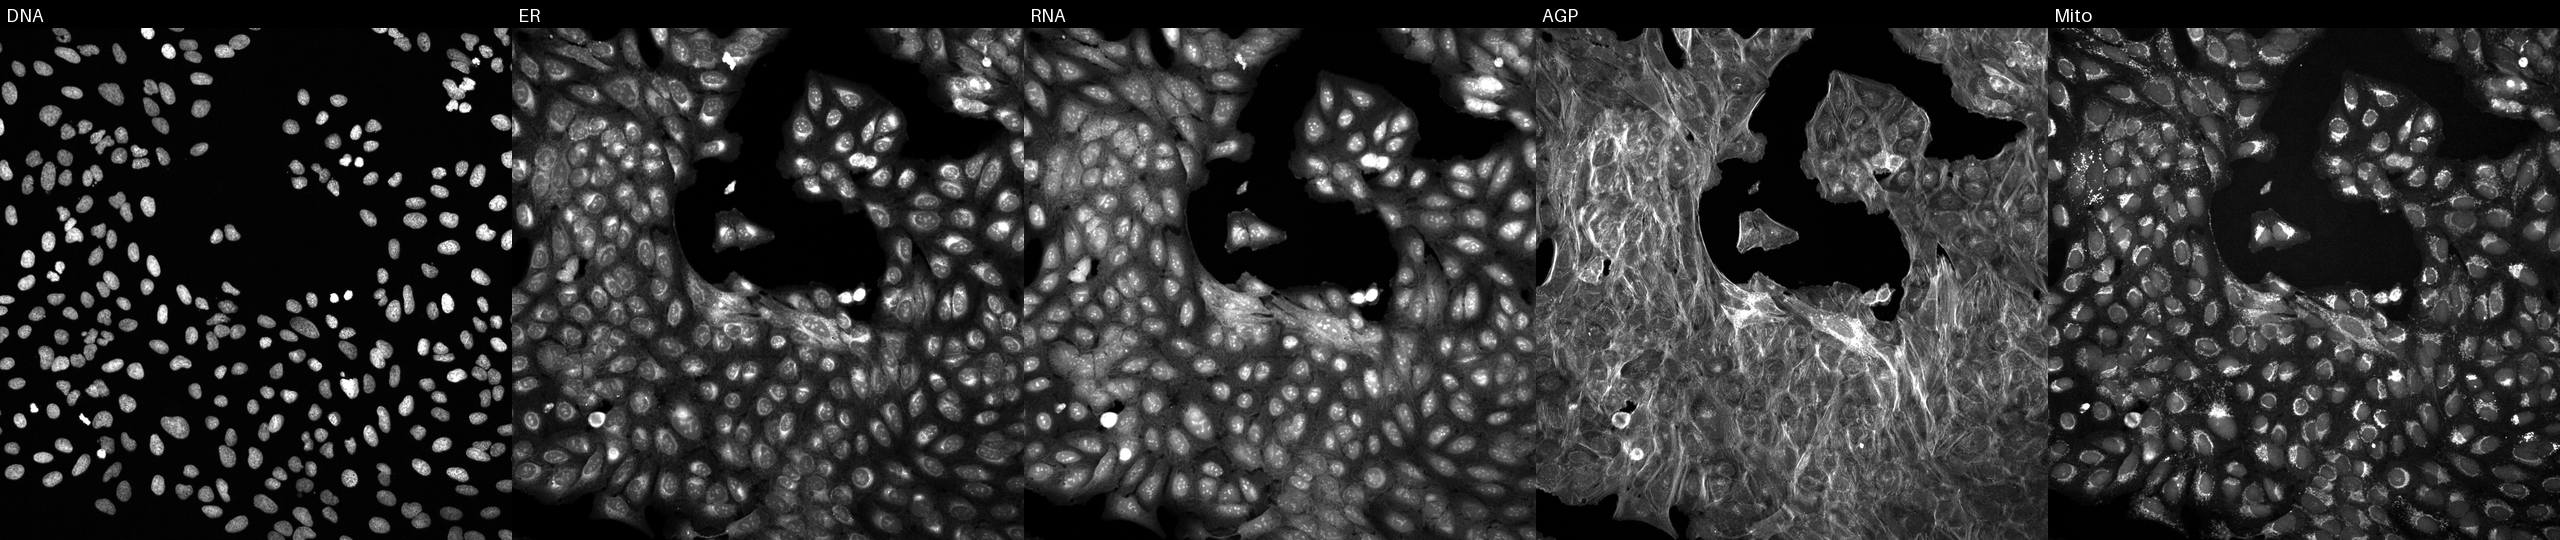
The five panels, left to right, show Hoechst 33342, concanavalin A, SYTO 14, phalloidin and WGA, MitoTracker. U2OS osteosarcoma cells exposed to a small-molecule compound (JUMP id JCP2022_093678). Cell Painting assay, JUMP-CP dataset.